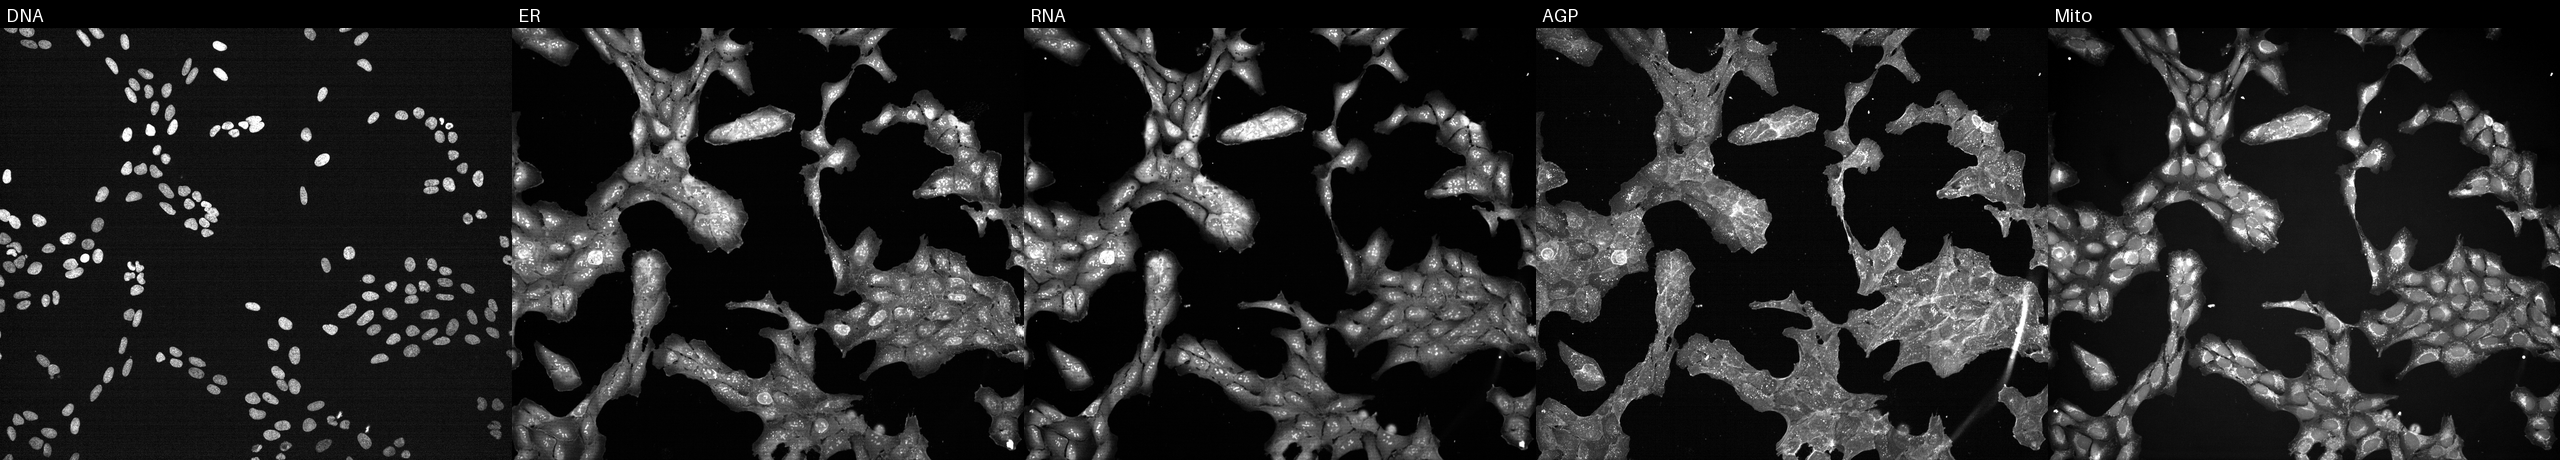
JUMP Cell Painting — TARGET2 plate. U2OS cells exposed to a small-molecule compound (InChIKey NITYDPDXAAFEIT-UHFFFAOYSA-N) (JUMP id JCP2022_059269). Channels (left→right): DNA, ER, RNA, AGP, and Mito.